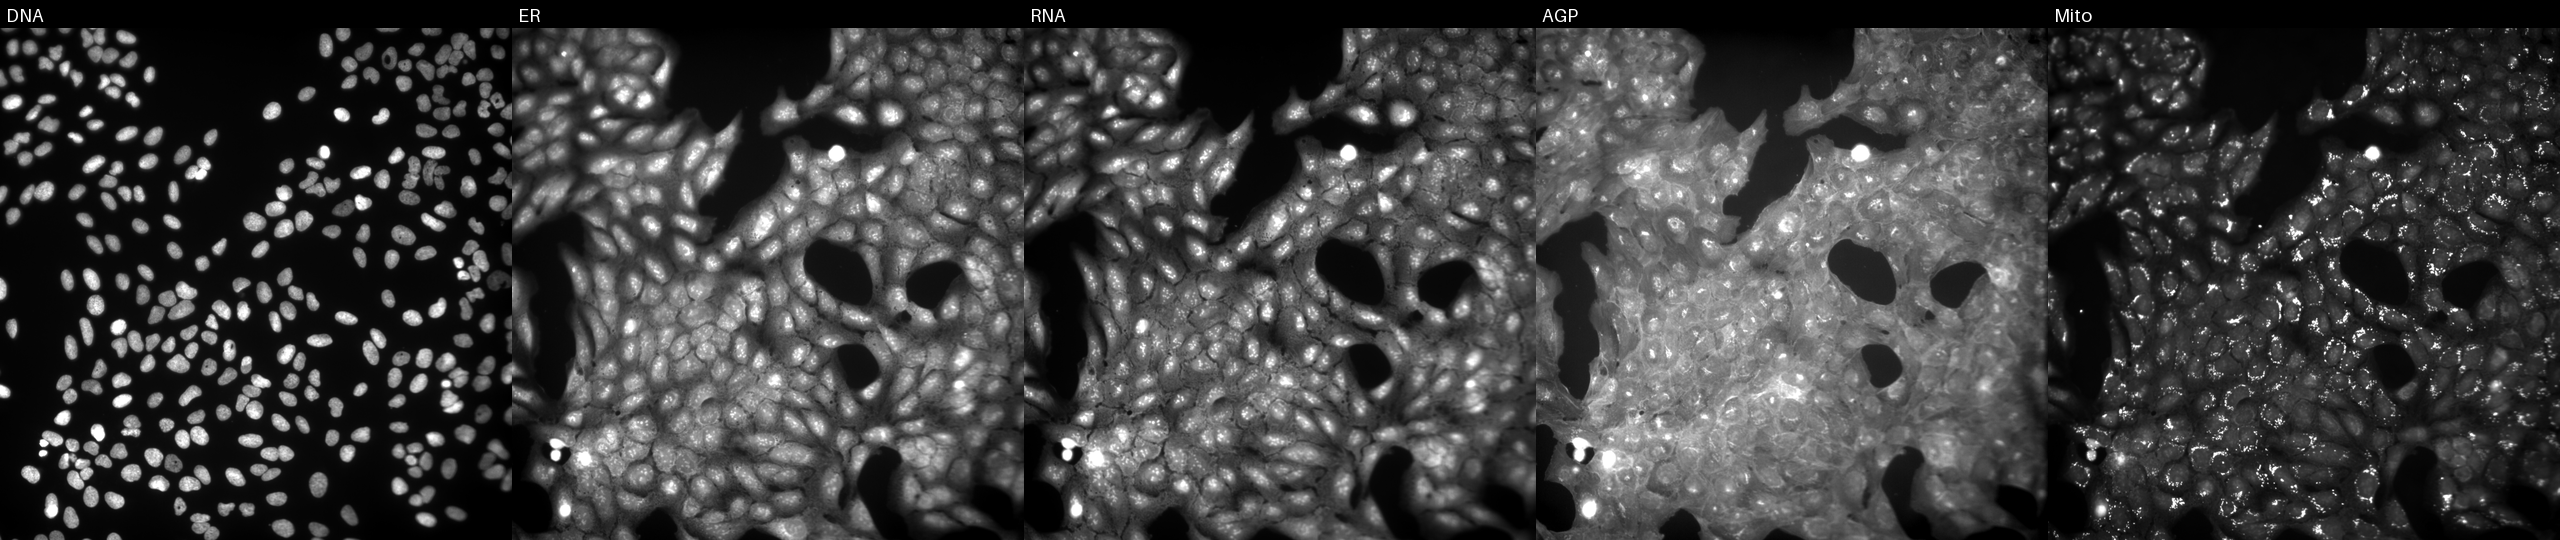
Five-channel Cell Painting image of U2OS cells treated with a small-molecule compound (JUMP id JCP2022_041561). Channels (left→right): DNA, ER, RNA, AGP, and Mito.